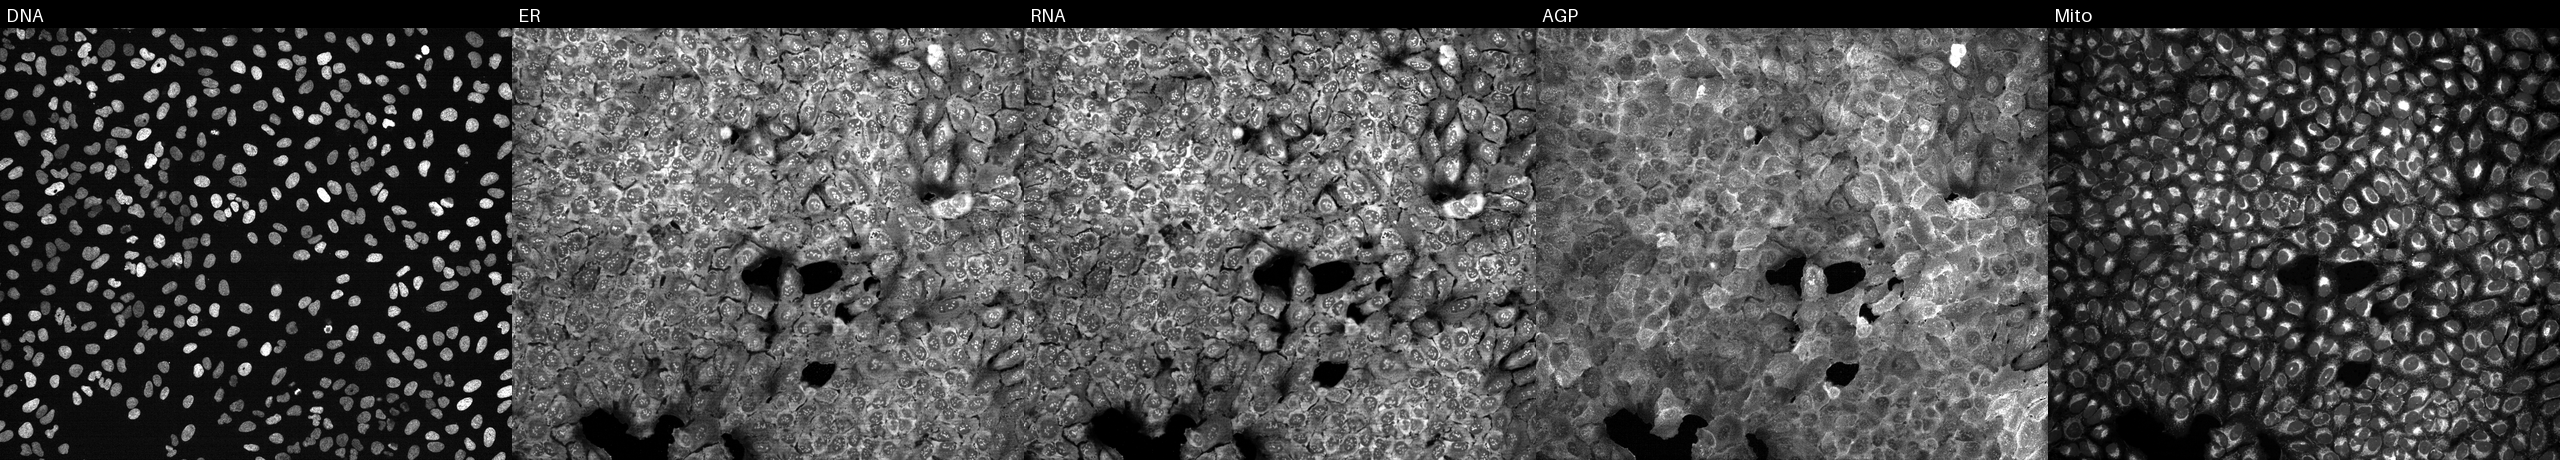
This image strip shows the five Cell Painting channels for a single field of U2OS cells CRISPR-edited to disrupt PLA2G1B (JUMP id JCP2022_805219). The five panels, left to right, show Hoechst 33342, concanavalin A, SYTO 14, phalloidin and WGA, MitoTracker. Source 13, plate CP-CC9-R2-02, well I05.